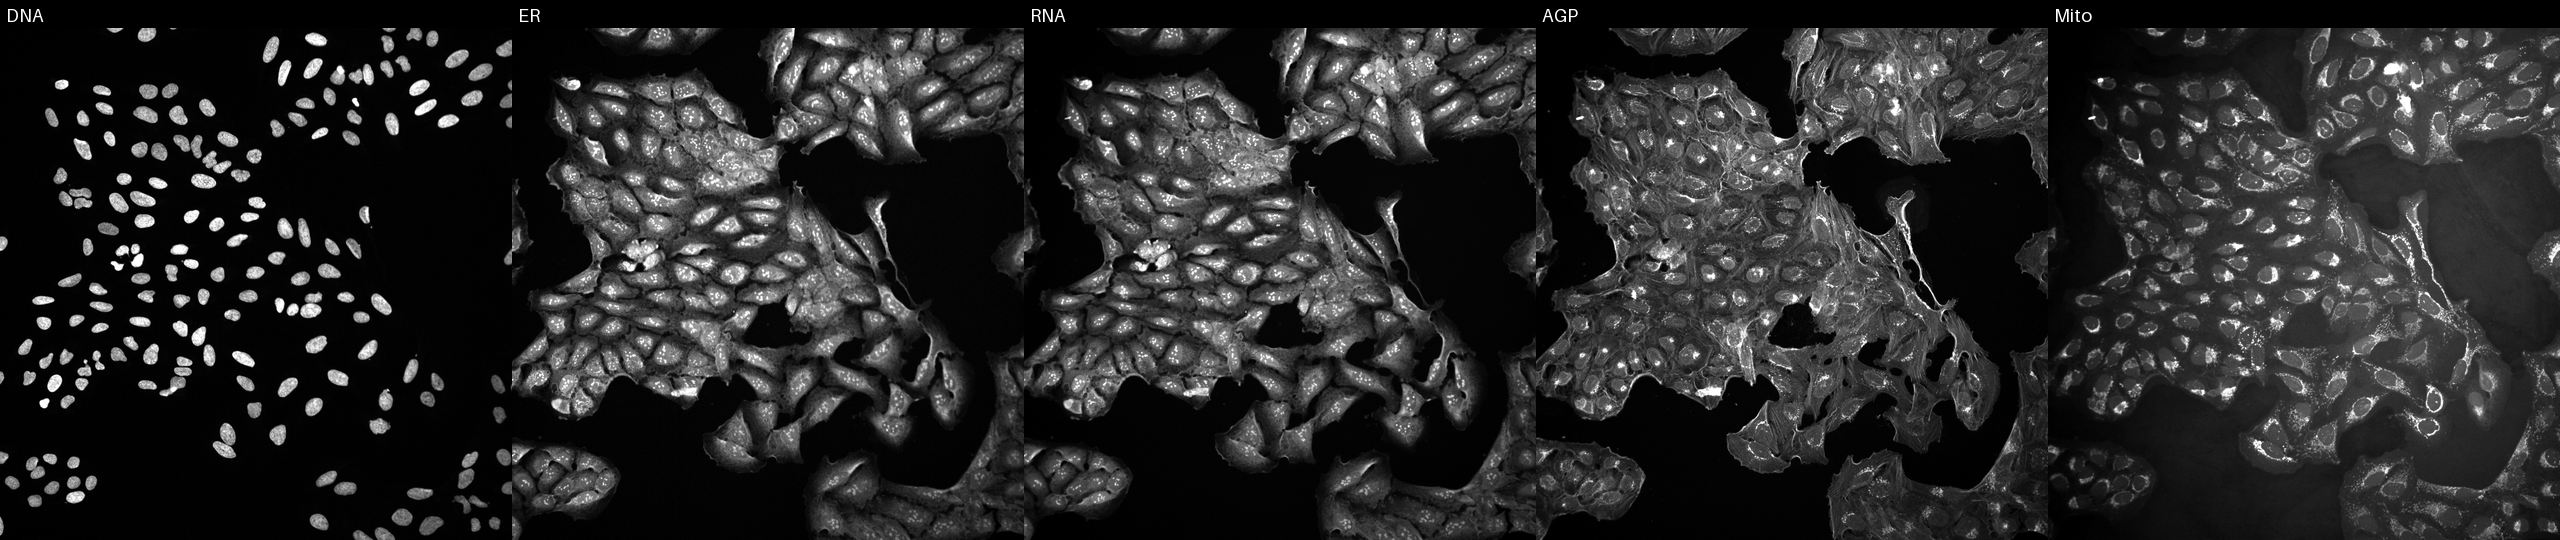
Five-channel Cell Painting image of U2OS cells untreated (empty-well control) (JUMP id JCP2022_999999). From left to right: DNA, ER, RNA, AGP, and Mito. Source 10, plate Dest210531-152149, well M17.